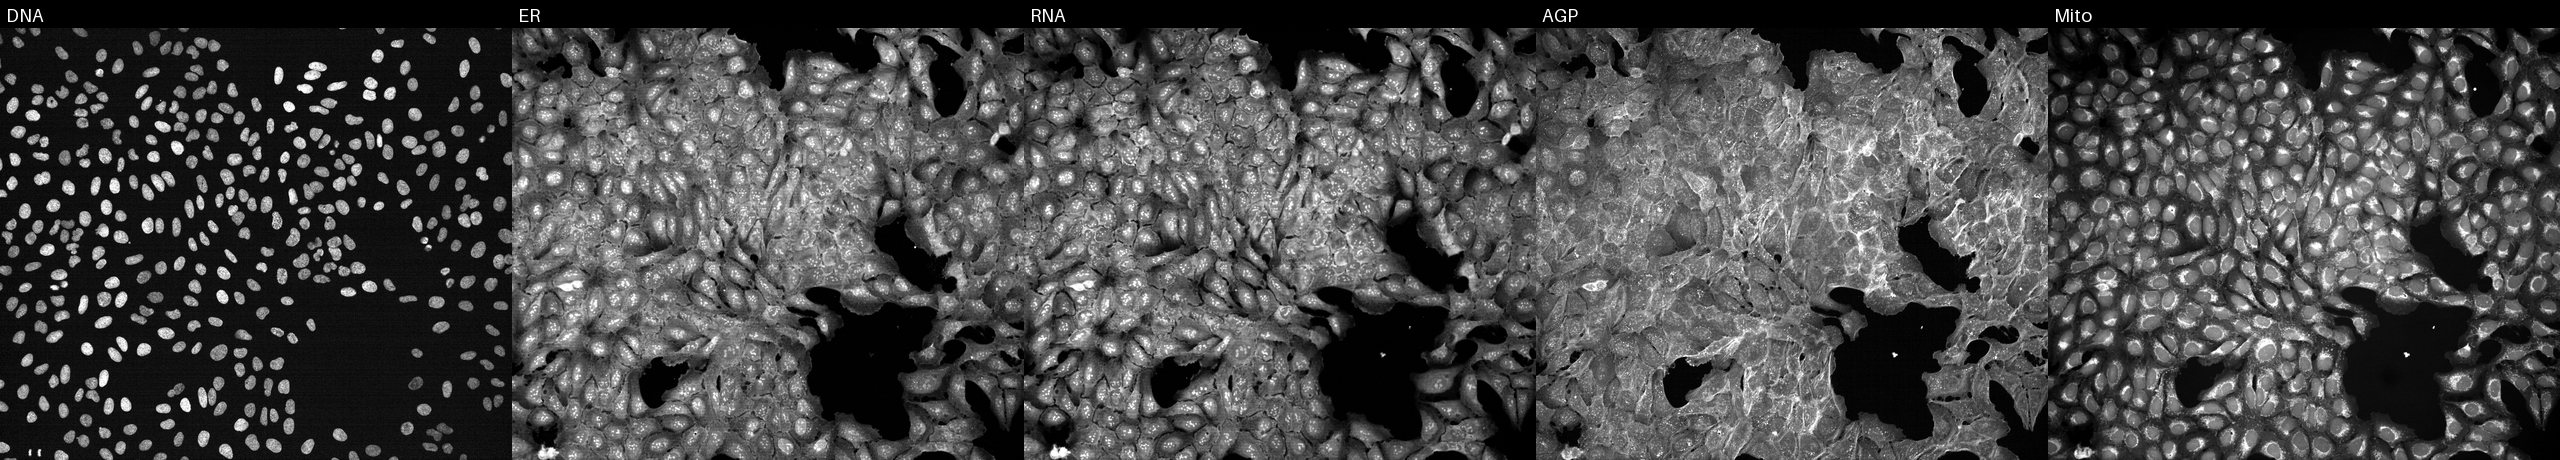
U2OS cells, Cell Painting assay, perturbed with a small-molecule compound. Channels (left→right): DNA (nuclei); ER (endoplasmic reticulum); RNA (nucleoli and cytoplasmic RNA); AGP (actin cytoskeleton, Golgi, and plasma membrane); Mito (mitochondria). Each panel is percentile-stretched 16-bit fluorescence. Source 7, plate CP3-SC1-25, well B19.